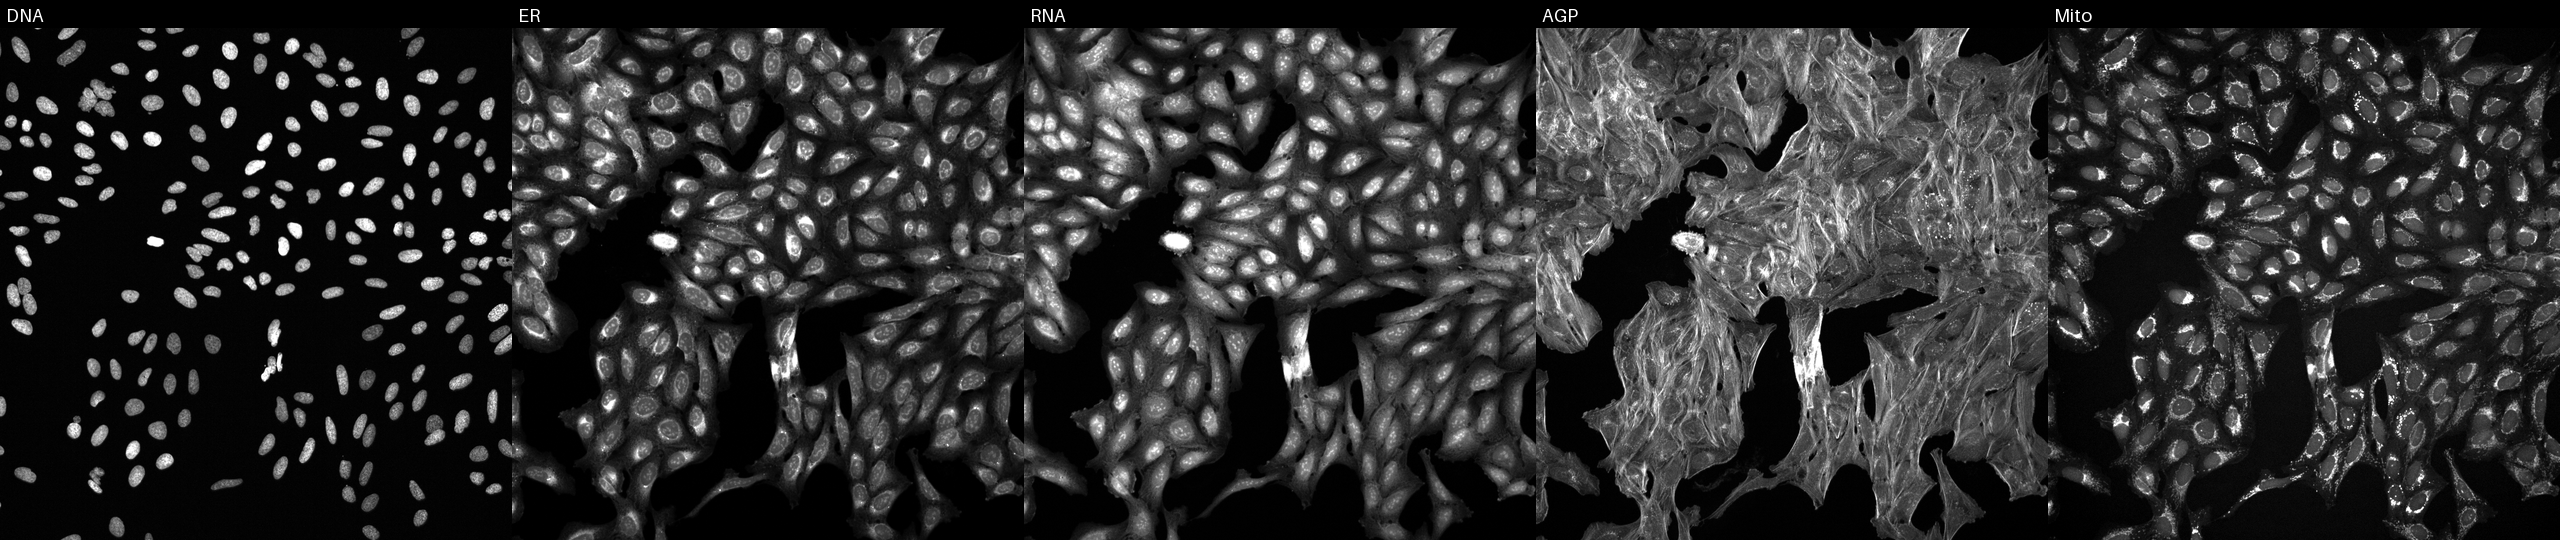
U2OS cells, Cell Painting assay, exposed to a small-molecule compound (InChIKey IUUJRWHUIYEGLF-UHFFFAOYSA-N) [SMILES: O=C(CCN(CCc1ccccc1)c1nc(C2CC2)nc2ccccc12)N1CCCC1] (JUMP id JCP2022_037552). Panels show, left to right, Hoechst 33342, concanavalin A, SYTO 14, phalloidin and WGA, MitoTracker. Each panel is percentile-stretched 16-bit fluorescence. Source 6, plate 110000293082, well J14.